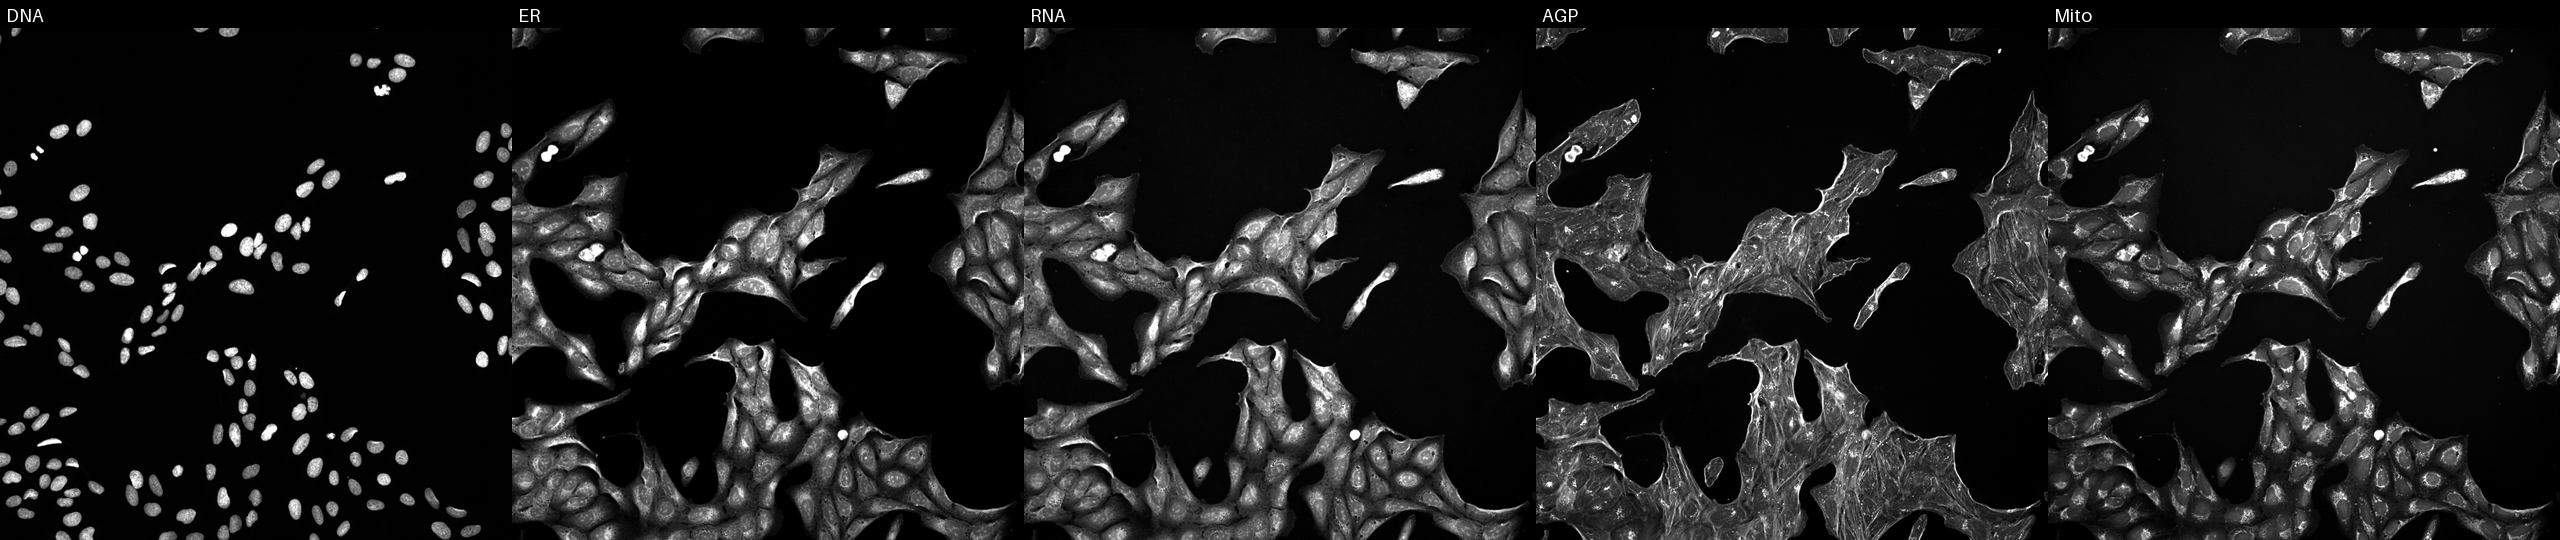
This image strip shows the five Cell Painting channels for a single field of U2OS cells perturbed with a small-molecule compound (InChIKey VERWOWGGCGHDQE-UHFFFAOYSA-N) [SMILES: Cc1cc(N=c2[nH]cc(Cl)c(=Nc3ccccc3S(=O)(=O)C(C)C)[nH]2)c(OC(C)C)cc1C1CCNCC1]. From left to right: Hoechst 33342, concanavalin A, SYTO 14, phalloidin and WGA, MitoTracker. Source 5, plate ACPJUM032, well J19.